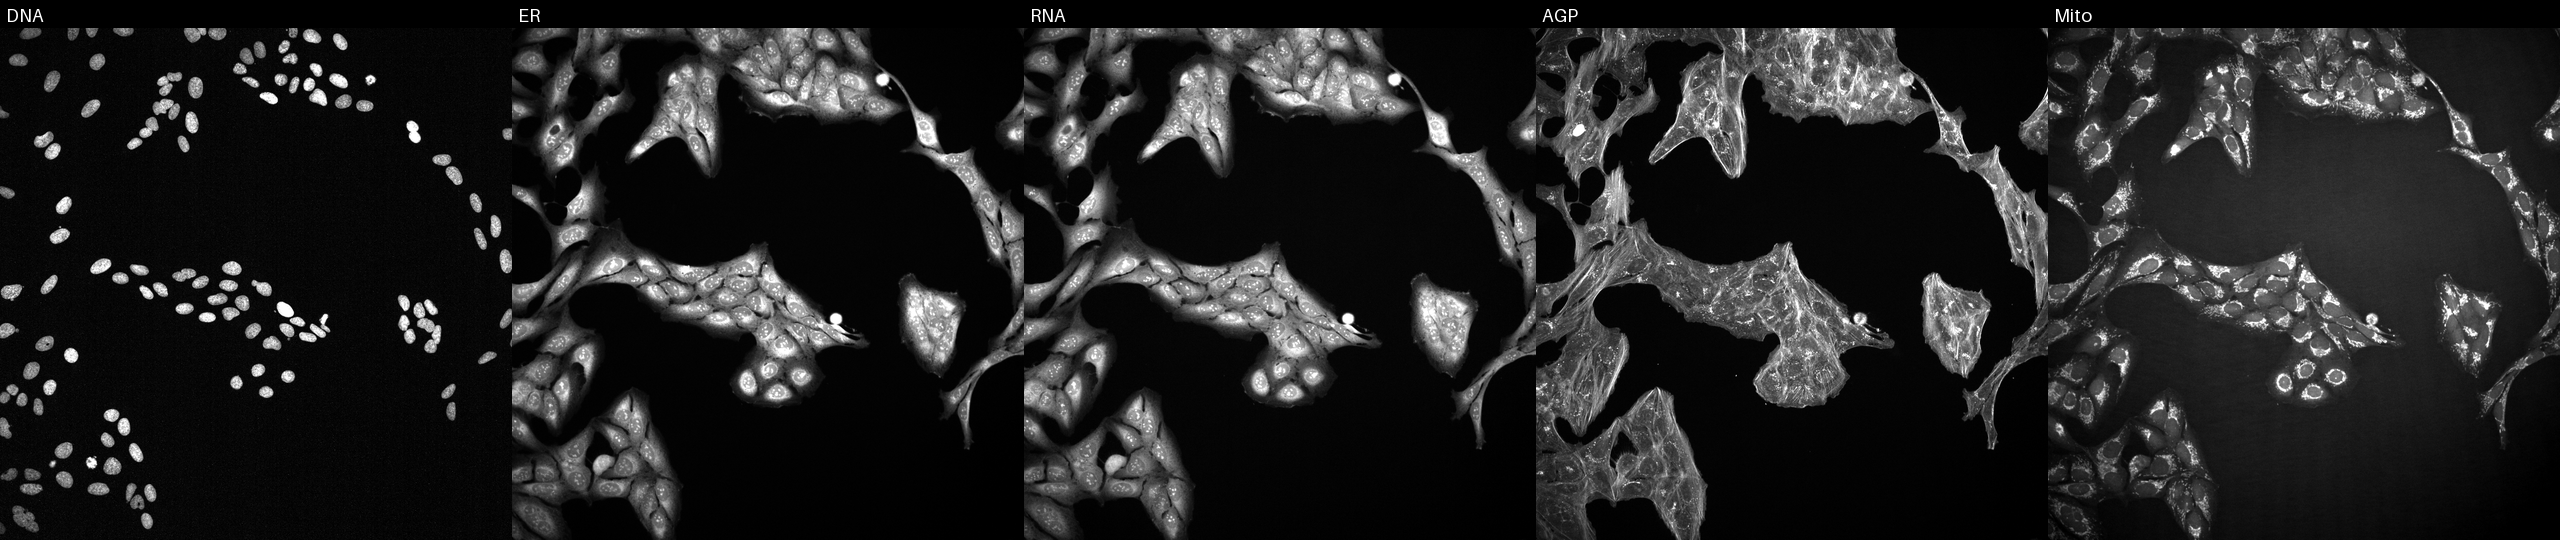
U2OS cells, Cell Painting assay, treated with a small-molecule compound (InChIKey CUIHSIWYWATEQL-UHFFFAOYSA-N) (JUMP id JCP2022_013455). Channels (left→right): Hoechst 33342, concanavalin A, SYTO 14, phalloidin and WGA, MitoTracker. Each panel is percentile-stretched 16-bit fluorescence.